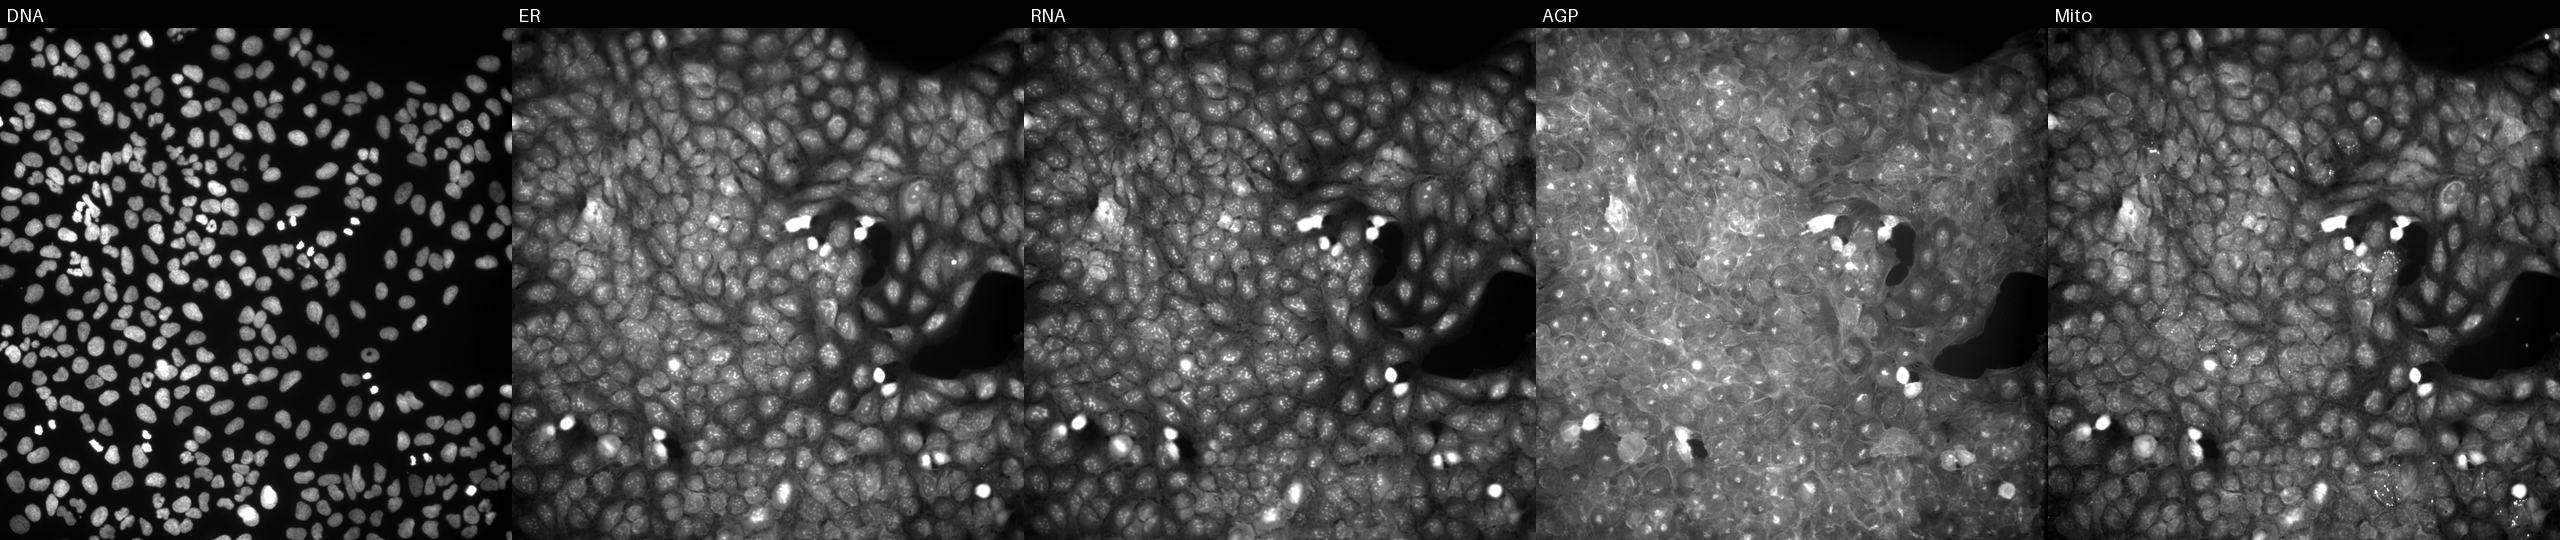
From left to right: Hoechst 33342, concanavalin A, SYTO 14, phalloidin and WGA, MitoTracker. U2OS osteosarcoma cells treated with a small-molecule compound (InChIKey WVVMQNZKEZKSMP-UHFFFAOYSA-N). Cell Painting assay, JUMP-CP dataset. Source 9, plate GR00003382, well AF18.